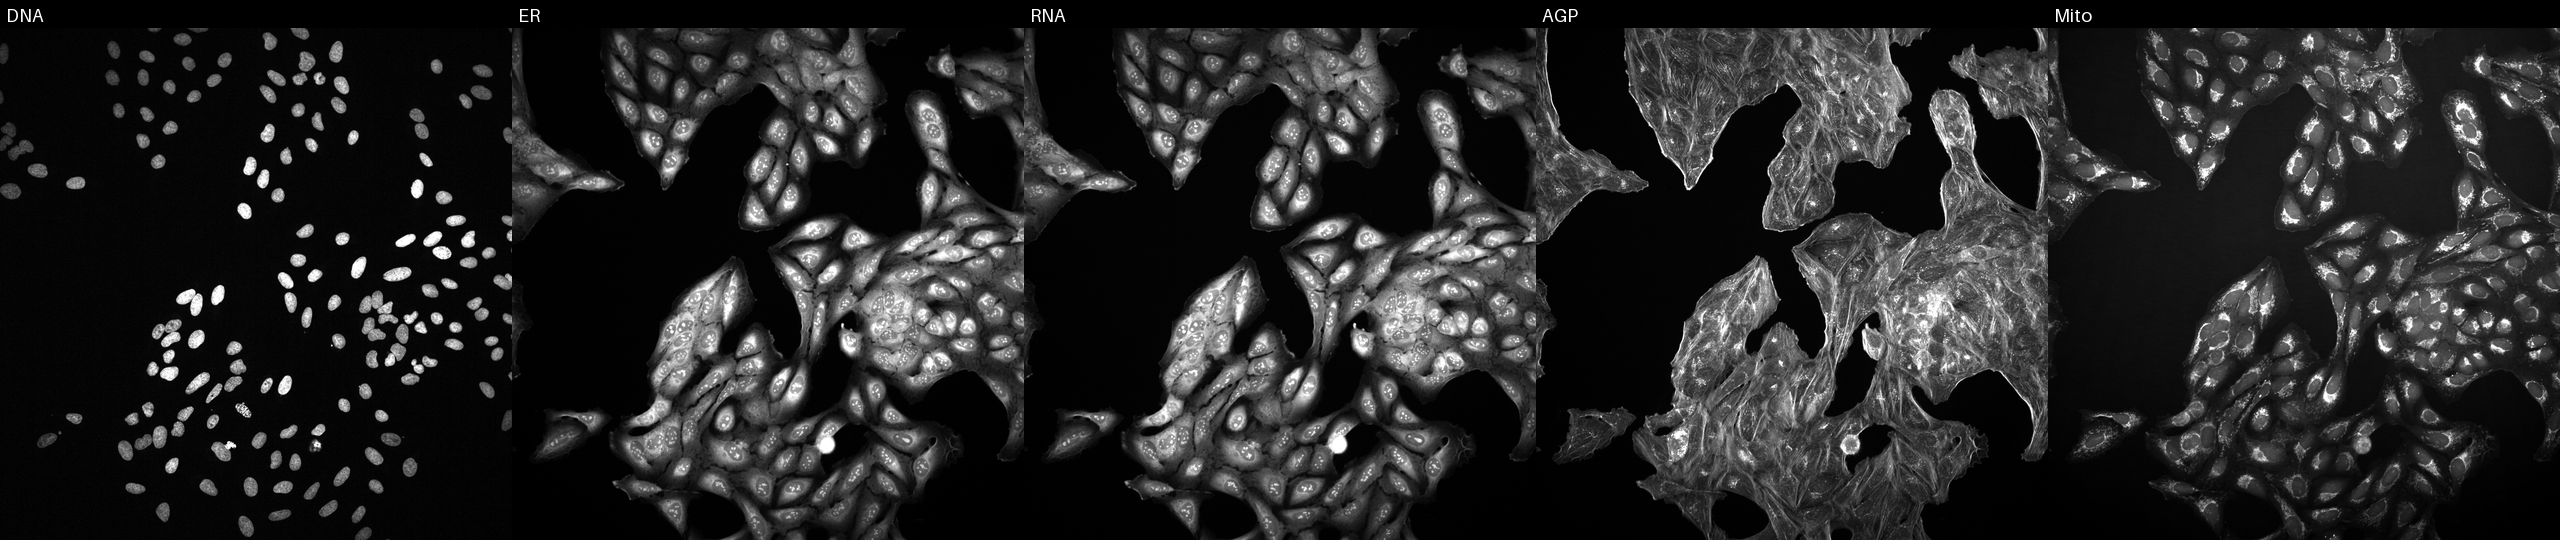
JUMP Cell Painting — TARGET2 plate. U2OS cells treated with DMSO vehicle only (negative control) (JUMP id JCP2022_033924). The five panels, left to right, show DNA (nuclei); ER (endoplasmic reticulum); RNA (nucleoli and cytoplasmic RNA); AGP (actin cytoskeleton, Golgi, and plasma membrane); Mito (mitochondria).